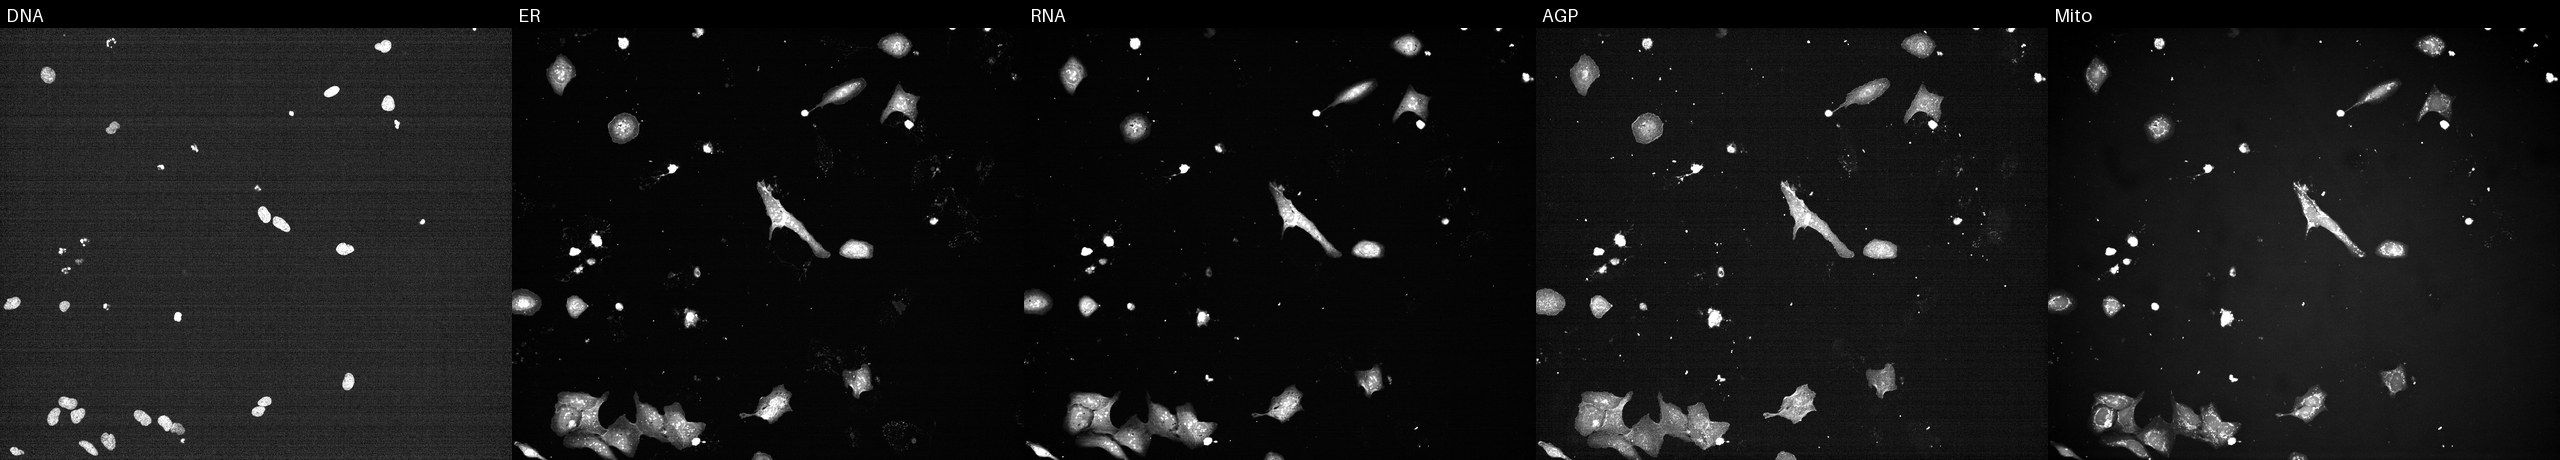
JUMP Cell Painting — TARGET2 plate. U2OS cells treated with a small-molecule compound (InChIKey YKJYKKNCCRKFSL-UHFFFAOYSA-N) [SMILES: COc1ccc(CC2NCC(O)C2OC(C)=O)cc1]. The five panels, left to right, show DNA (nuclei); ER (endoplasmic reticulum); RNA (nucleoli and cytoplasmic RNA); AGP (actin cytoskeleton, Golgi, and plasma membrane); Mito (mitochondria). Source 7, plate CP1-SC1-25, well L09.